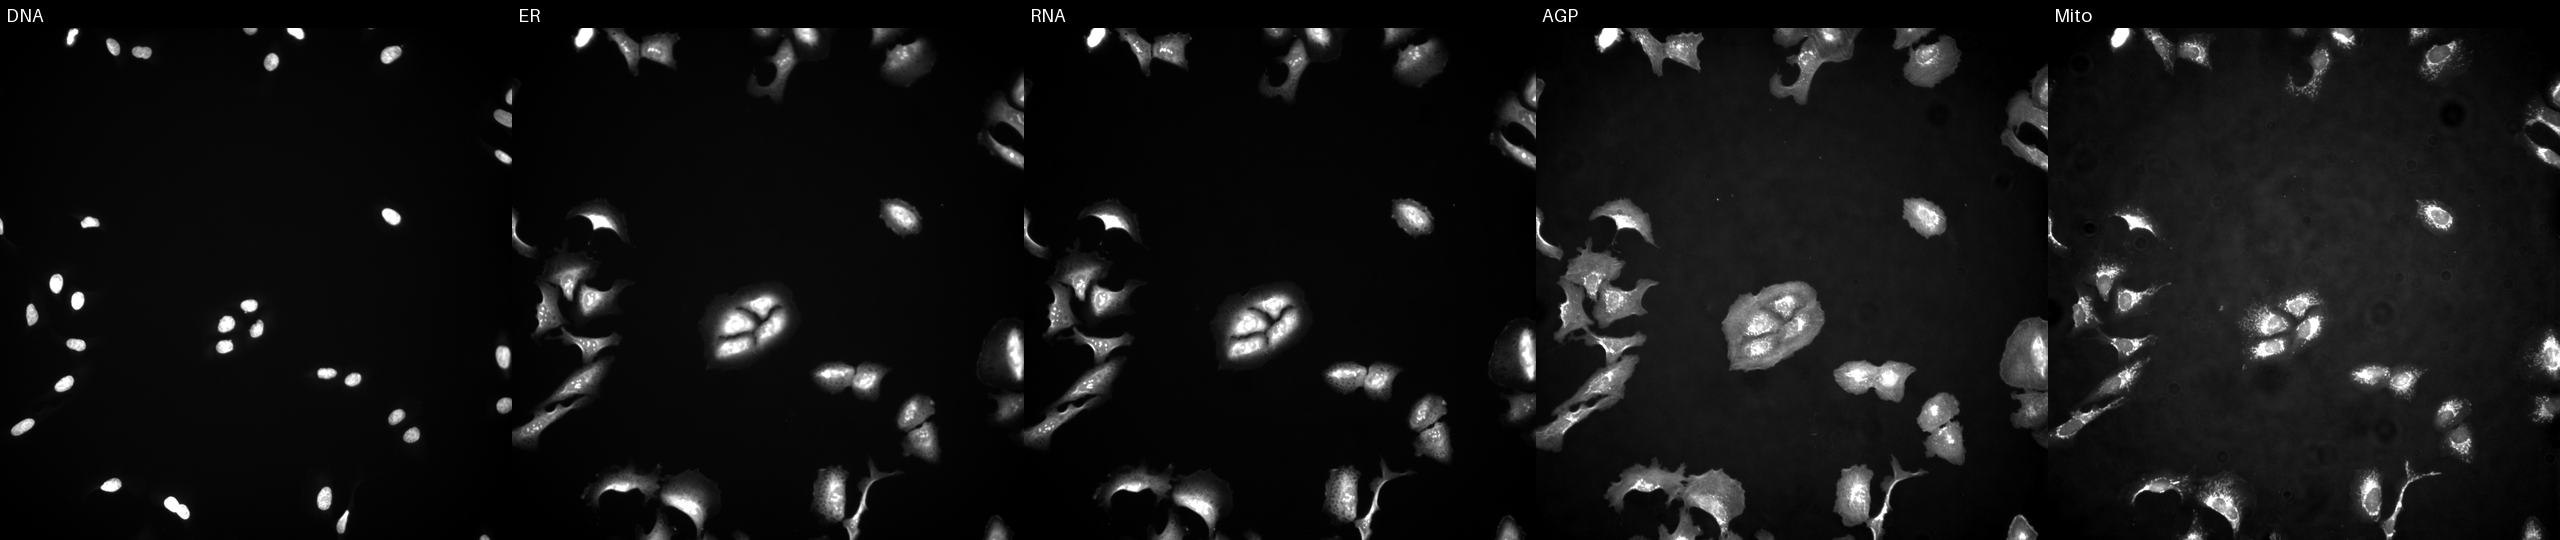
Five-channel Cell Painting image of U2OS cells with SCMH1 overexpressed (ORF) (JUMP id JCP2022_902540). Channels (left→right): Hoechst 33342, concanavalin A, SYTO 14, phalloidin and WGA, MitoTracker. Source 4, plate BR00117035, well J16.